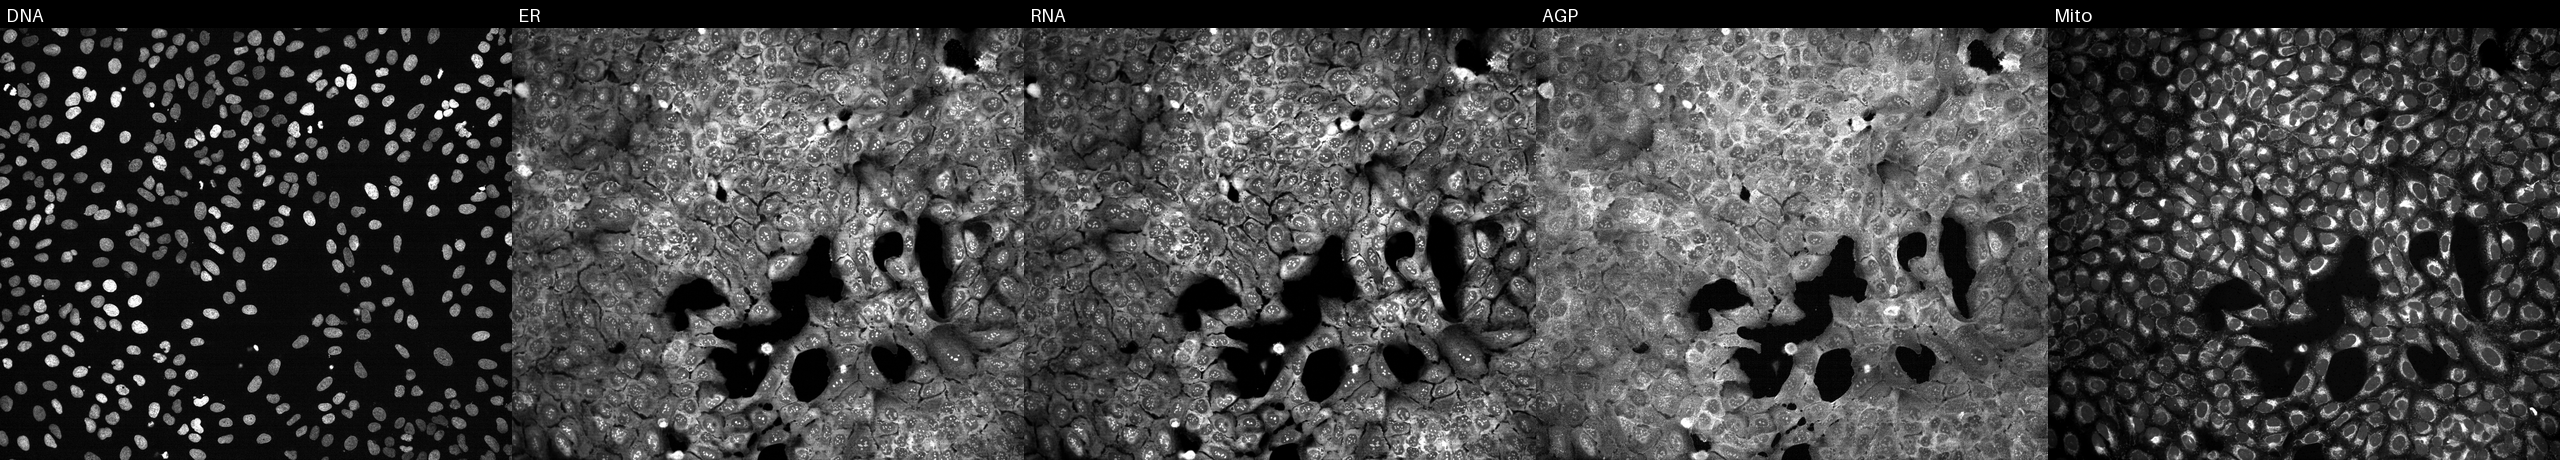
This image strip shows the five Cell Painting channels for a single field of U2OS cells following CRISPR knockout of NPL (JUMP id JCP2022_804661). Channels (left→right): DNA, ER, RNA, AGP, and Mito. Source 13, plate CP-CC9-R3-02, well K15.